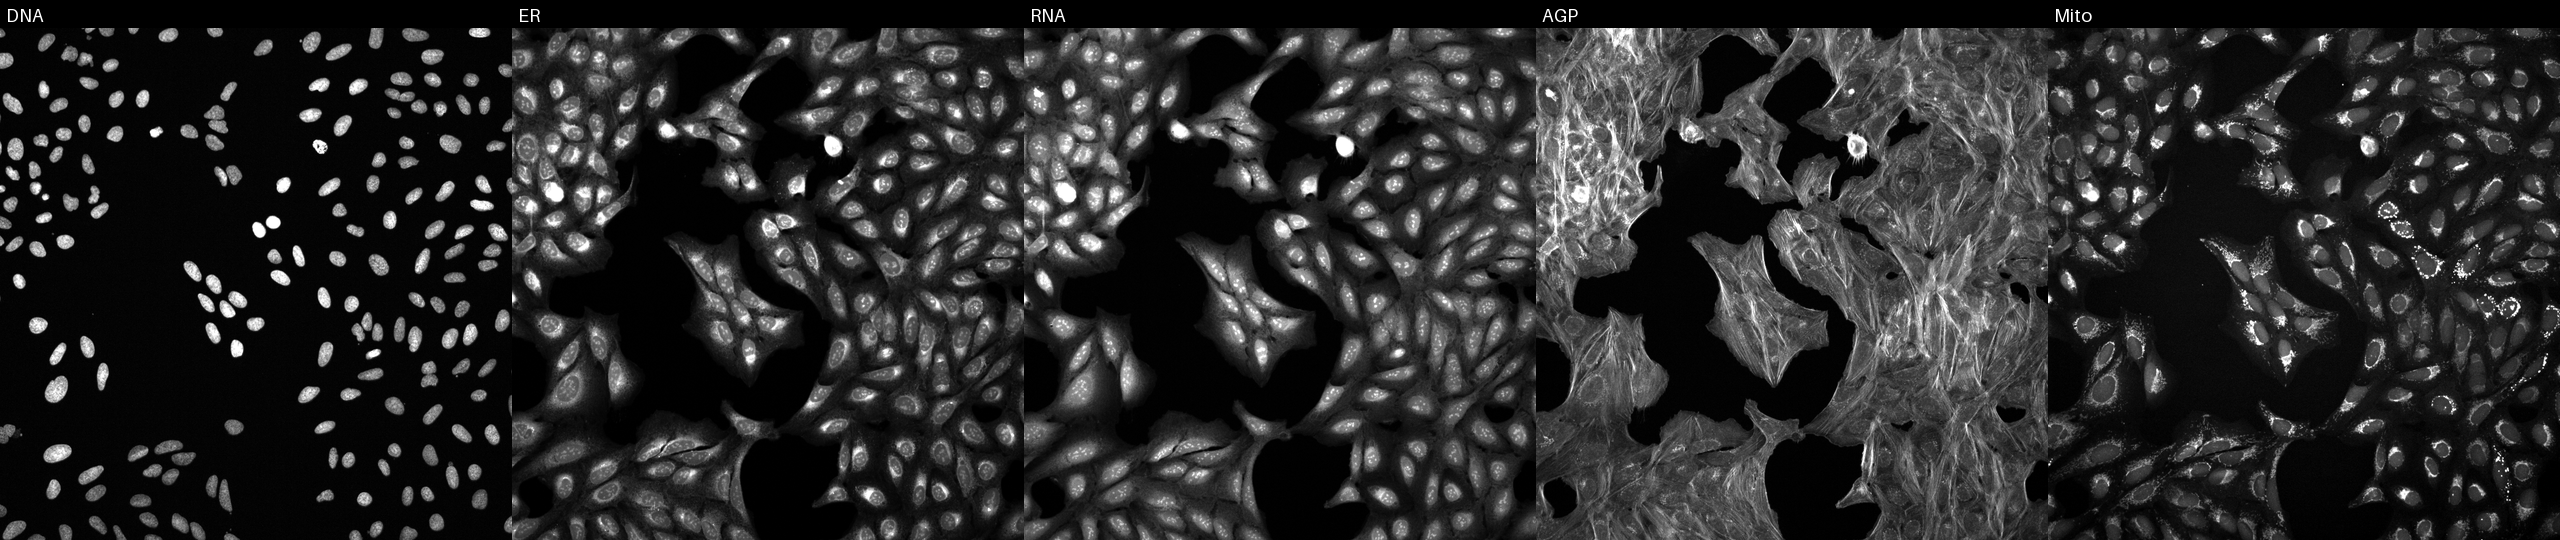
This image strip shows the five Cell Painting channels for a single field of U2OS cells treated with a small-molecule compound. Channels (left→right): Hoechst 33342, concanavalin A, SYTO 14, phalloidin and WGA, MitoTracker. Source 6, plate 110000293082, well F15.